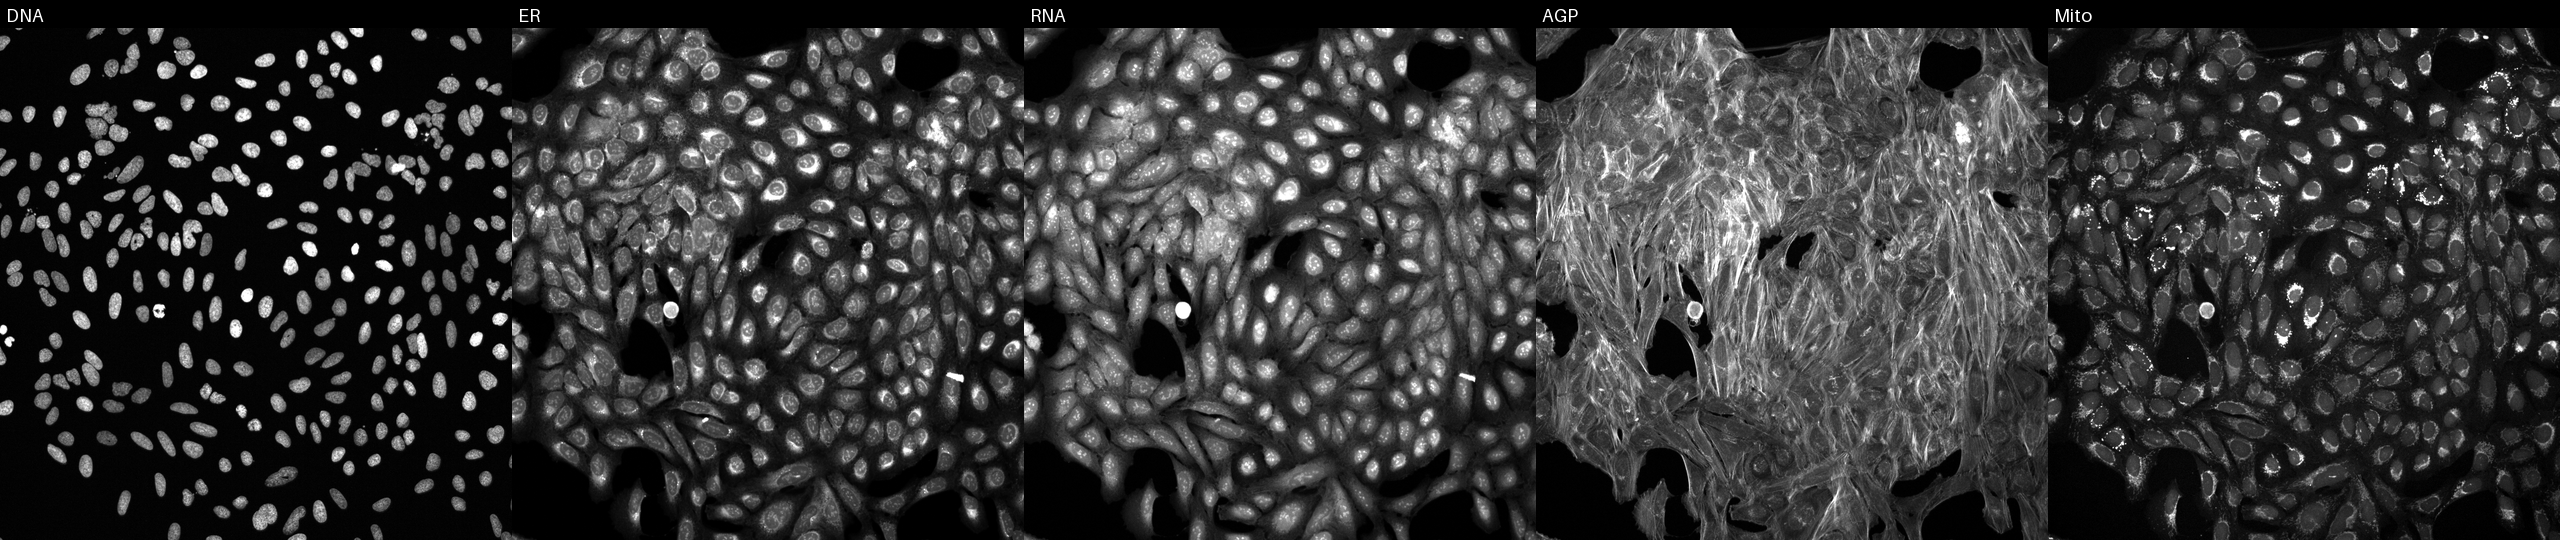
The five panels, left to right, show Hoechst 33342, concanavalin A, SYTO 14, phalloidin and WGA, MitoTracker. U2OS osteosarcoma cells treated with a small-molecule compound (InChIKey MGYPZRIWPAYYKF-UHFFFAOYSA-N). Cell Painting assay, JUMP-CP dataset.